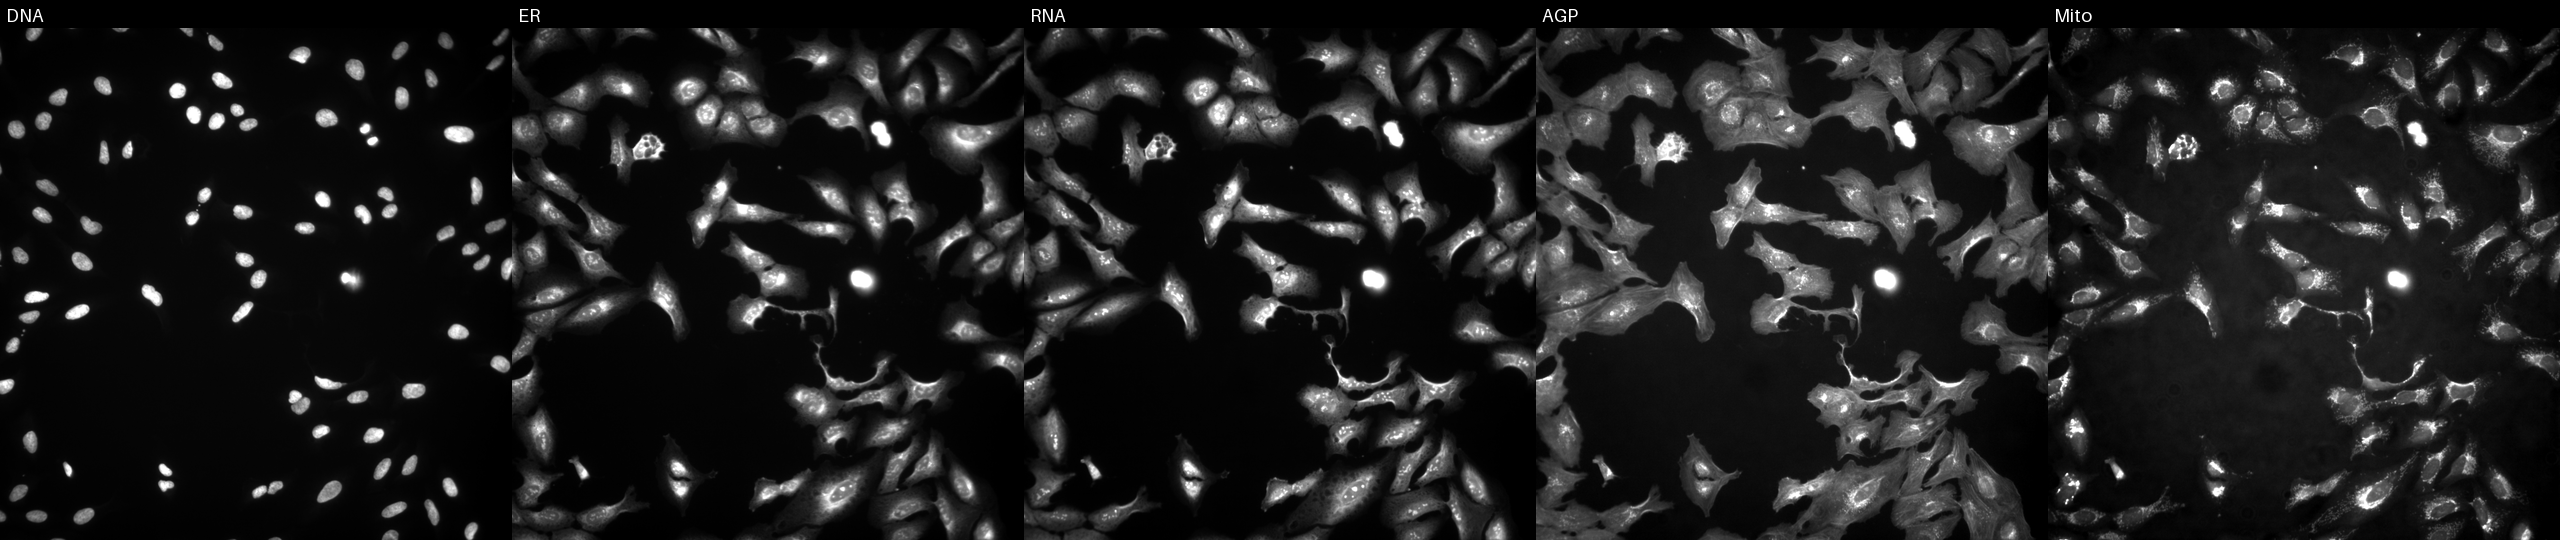
High-content fluorescence microscopy (Cell Painting). Cell line: U2OS. Perturbation: overexpressing NFU1 via ORF transduction. The five panels, left to right, show DNA (nuclei); ER (endoplasmic reticulum); RNA (nucleoli and cytoplasmic RNA); AGP (actin cytoskeleton, Golgi, and plasma membrane); Mito (mitochondria). Source 4, plate BR00123509, well I20.